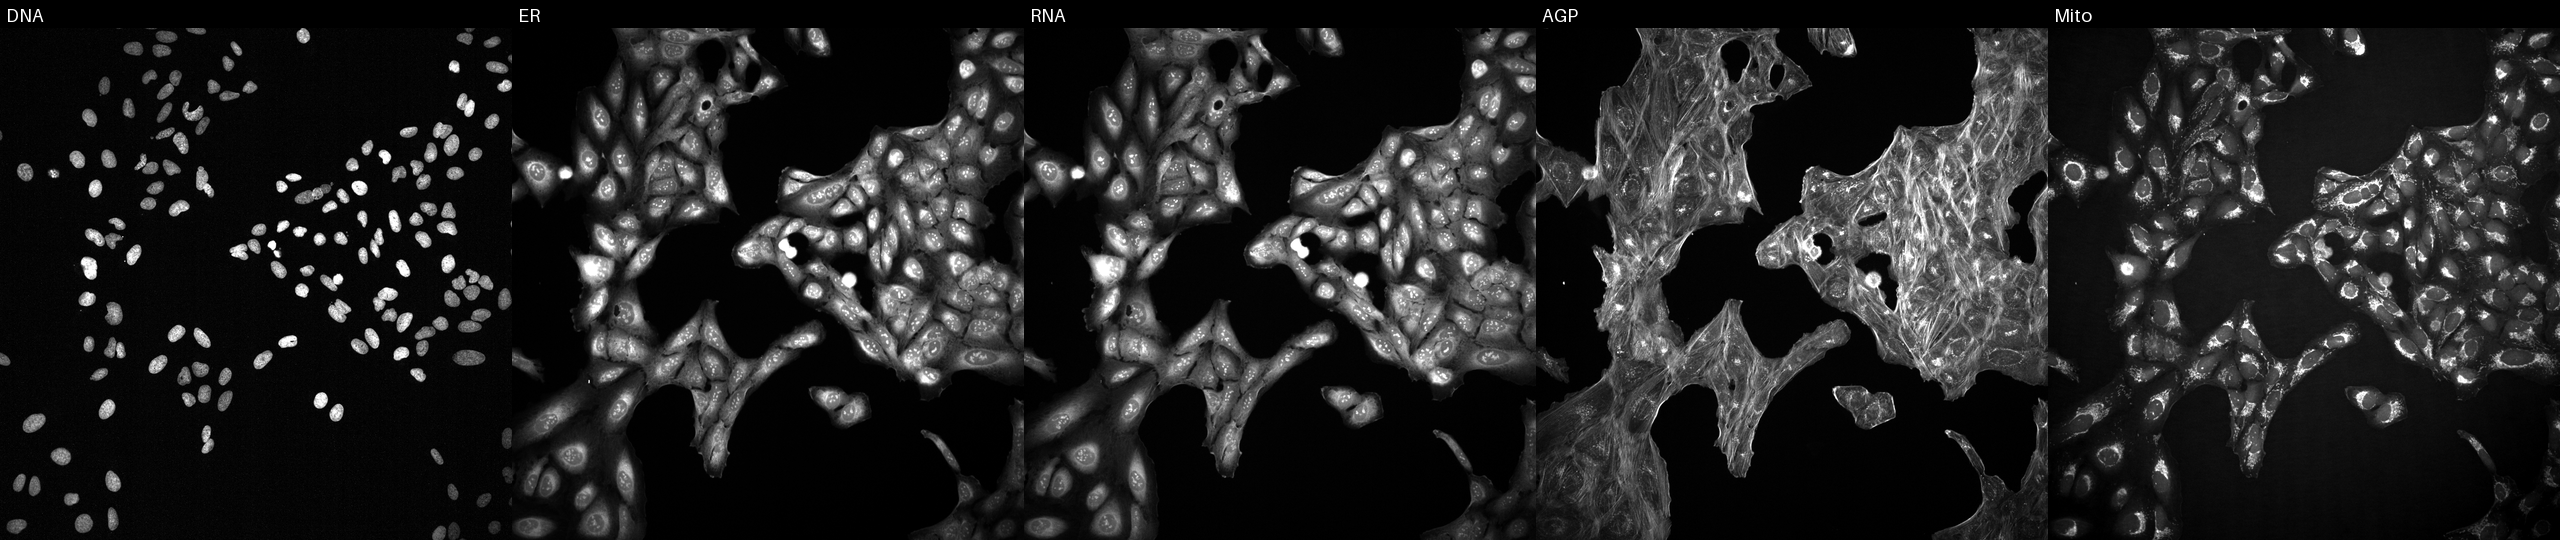
U2OS cells, Cell Painting assay, exposed to a small-molecule compound (InChIKey CKTSBUTUHBMZGZ-UHFFFAOYSA-N) (JUMP id JCP2022_011759). The five panels, left to right, show Hoechst 33342, concanavalin A, SYTO 14, phalloidin and WGA, MitoTracker. Each panel is percentile-stretched 16-bit fluorescence.